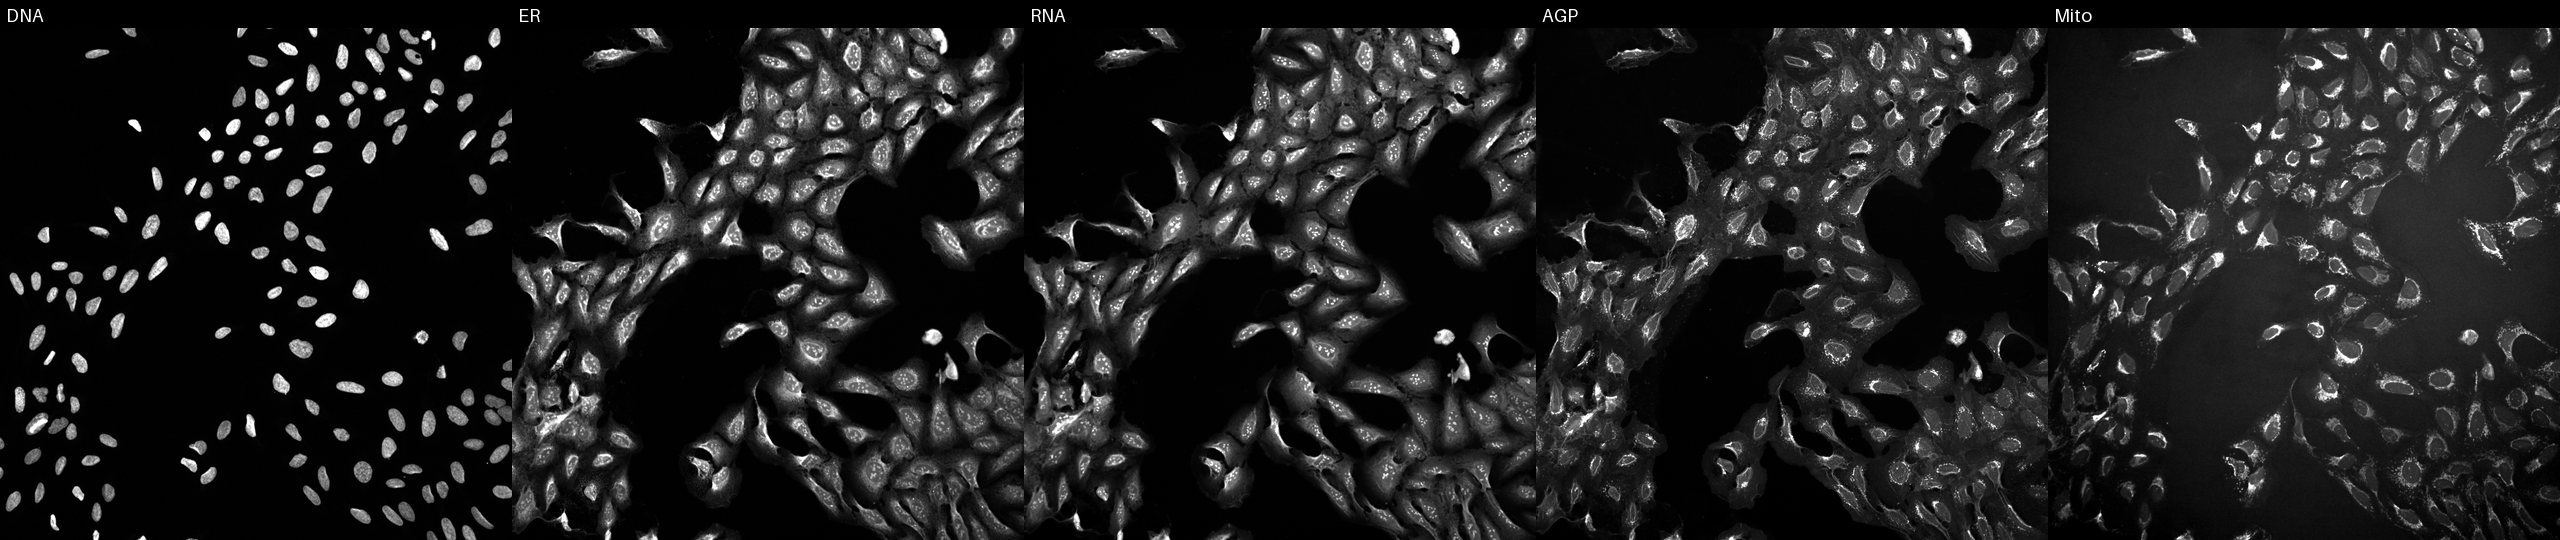
High-content fluorescence microscopy (Cell Painting). Cell line: U2OS. Perturbation: perturbed with a small-molecule compound (InChIKey AZYDQCGCBQYFSE-UHFFFAOYSA-N). The five panels, left to right, show DNA (nuclei); ER (endoplasmic reticulum); RNA (nucleoli and cytoplasmic RNA); AGP (actin cytoskeleton, Golgi, and plasma membrane); Mito (mitochondria). Source 10, plate Dest210803-153958, well A13.